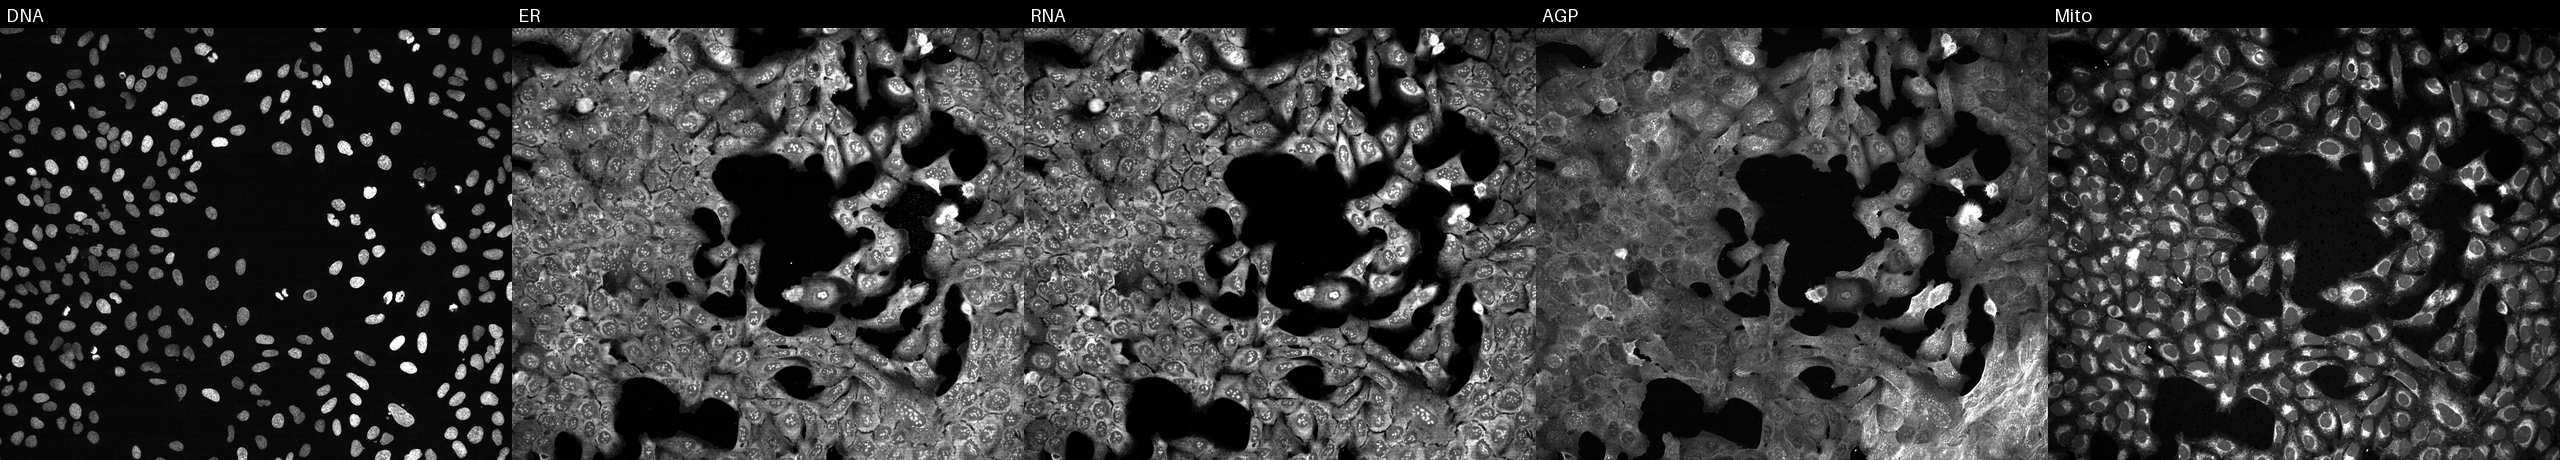
This image strip shows the five Cell Painting channels for a single field of U2OS cells following CRISPR knockout of PTCH1 (JUMP id JCP2022_805637). From left to right: Hoechst 33342, concanavalin A, SYTO 14, phalloidin and WGA, MitoTracker.